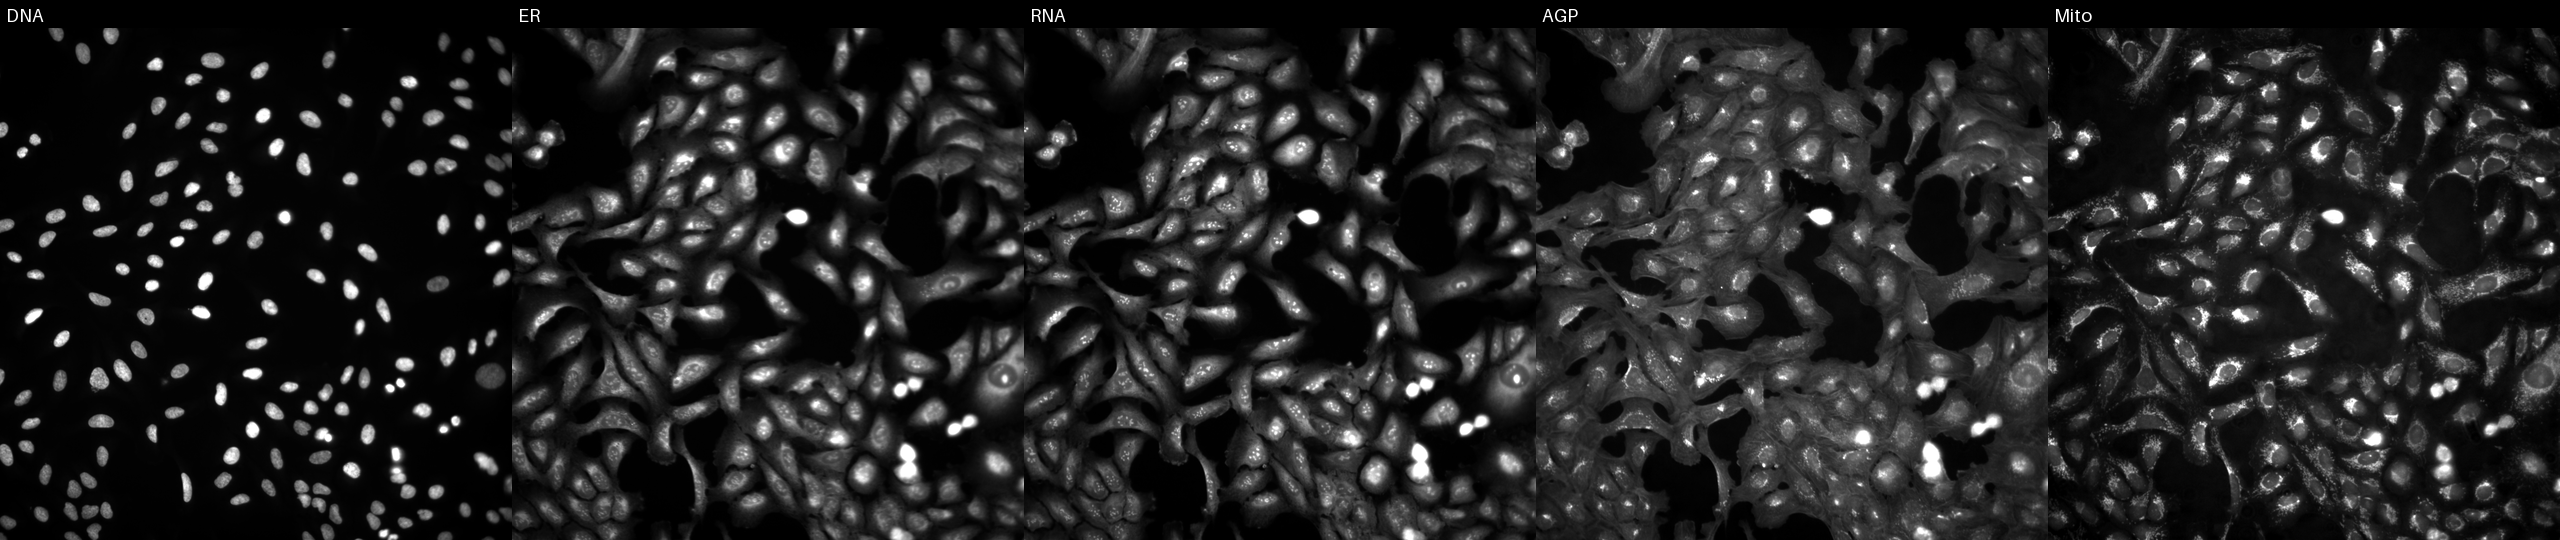
Five-channel Cell Painting image of U2OS cells in an empty control well (no perturbation) (JUMP id JCP2022_999999). Panels show, left to right, DNA, ER, RNA, AGP, and Mito.